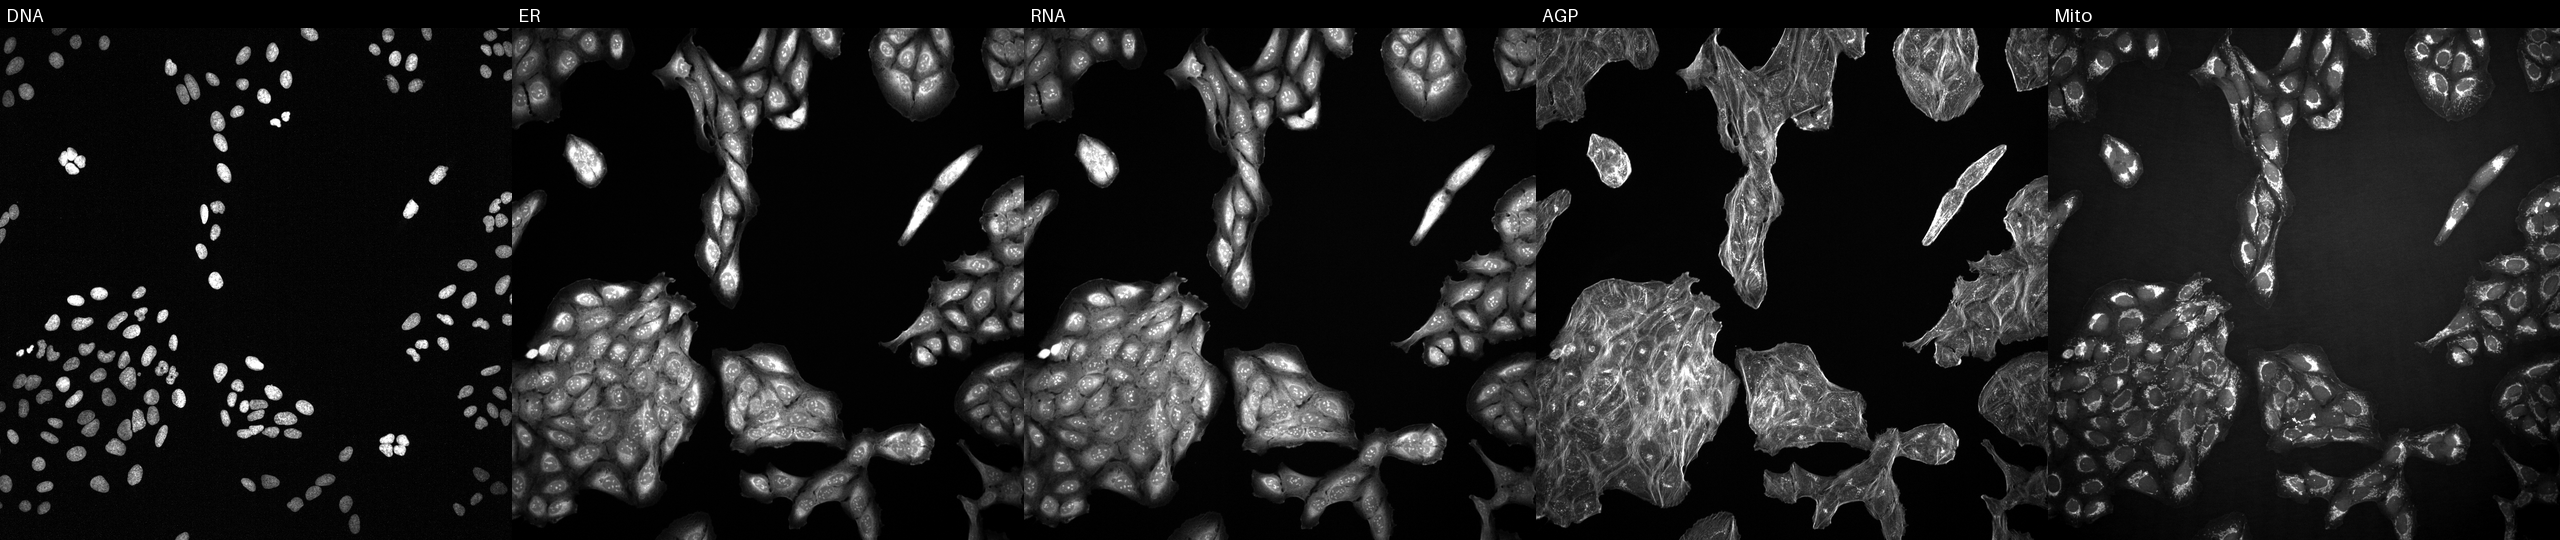
Five-channel Cell Painting image of U2OS cells treated with a small-molecule compound. Panels show, left to right, DNA, ER, RNA, AGP, and Mito.